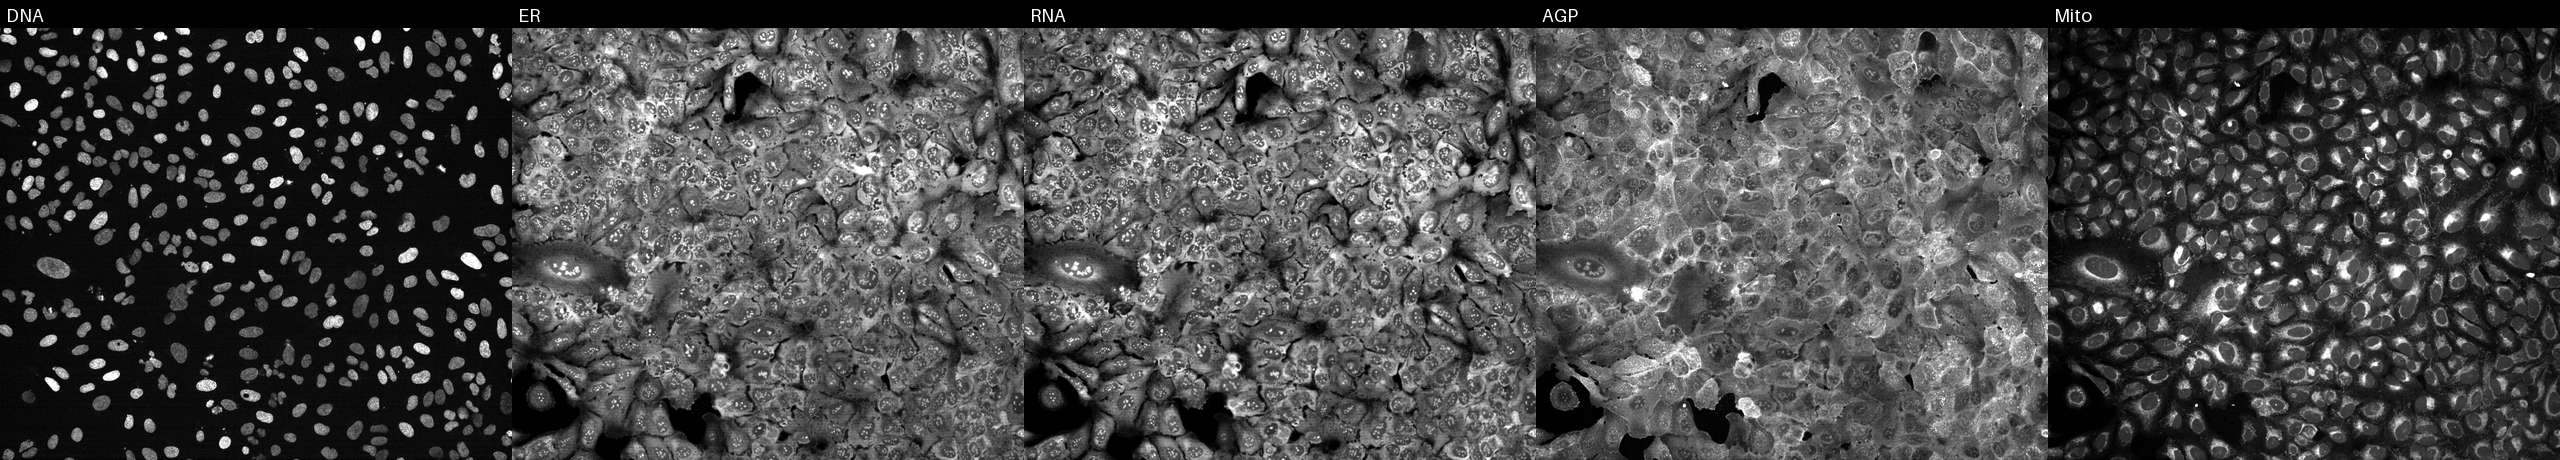
U2OS cells, Cell Painting assay, following CRISPR knockout of GBA (JUMP id JCP2022_802626). From left to right: DNA, ER, RNA, AGP, and Mito. Each panel is percentile-stretched 16-bit fluorescence. Source 13, plate CP-CC9-R2-02, well B10.